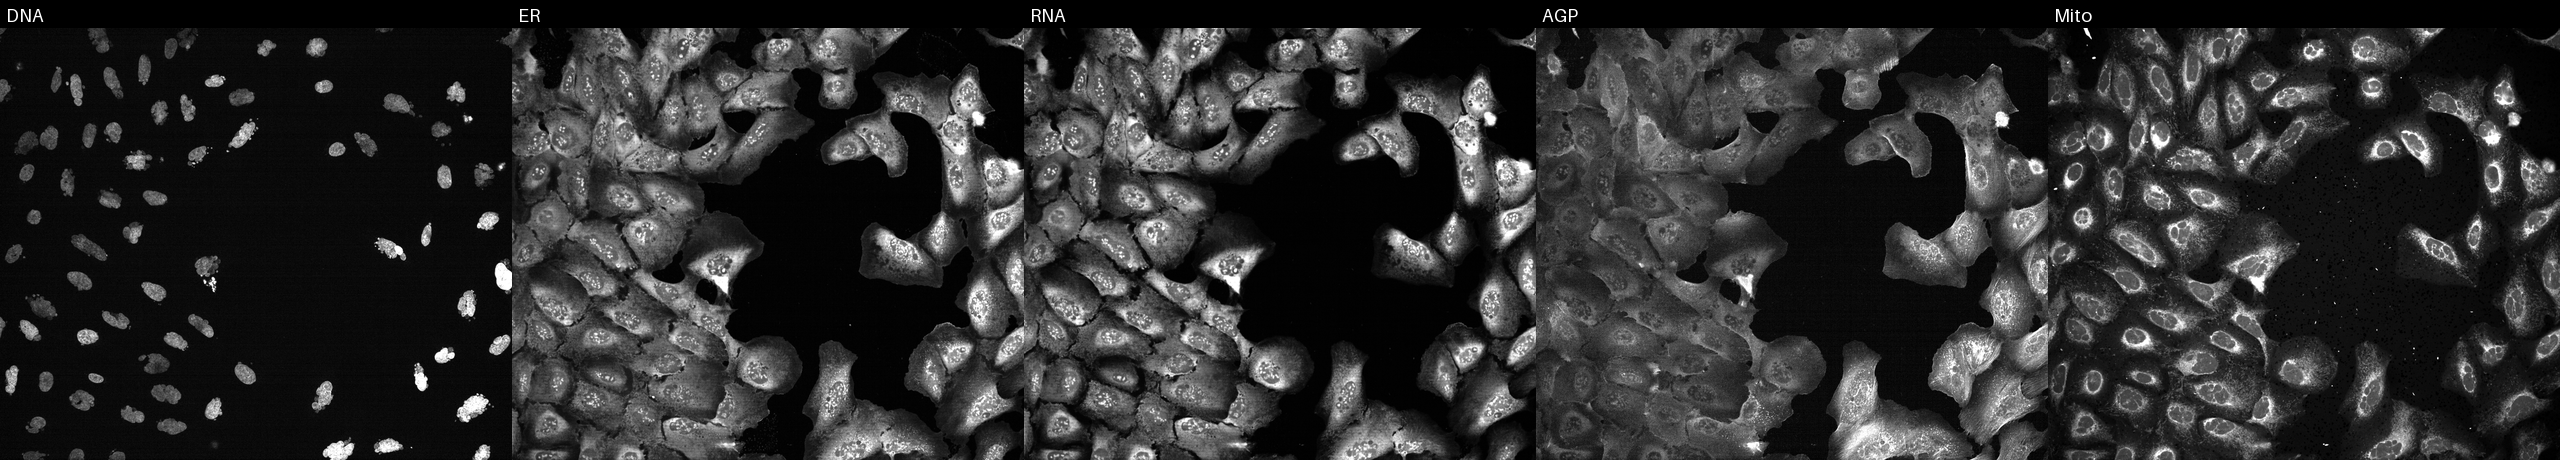
Five-channel Cell Painting image of U2OS cells treated with AMG900 (positive-control compound) (JUMP id JCP2022_037716). Panels show, left to right, DNA, ER, RNA, AGP, and Mito. Source 13, plate CP-CC9-R2-01, well K01.